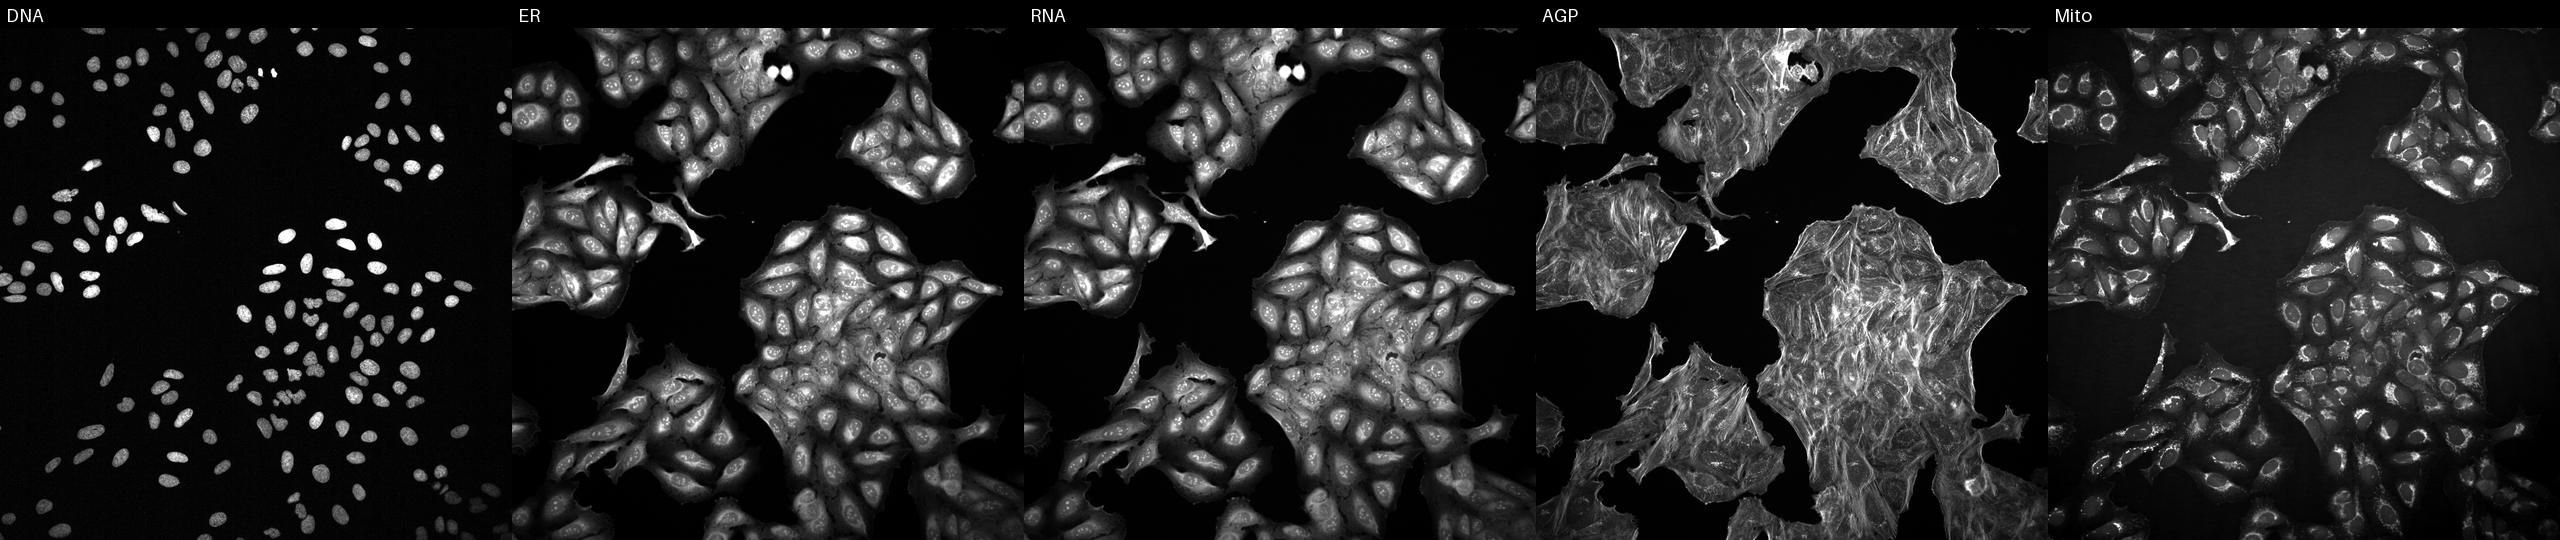
This image strip shows the five Cell Painting channels for a single field of U2OS cells treated with a small-molecule compound (InChIKey YOZXLJZXXYVCFI-UHFFFAOYSA-N) [SMILES: O=C(O)c1cc(-c2ccco2)nc2ccc(F)cc12] (JUMP id JCP2022_109861). Panels show, left to right, DNA (nuclei); ER (endoplasmic reticulum); RNA (nucleoli and cytoplasmic RNA); AGP (actin cytoskeleton, Golgi, and plasma membrane); Mito (mitochondria). Source 2, plate 1053601756, well O19.